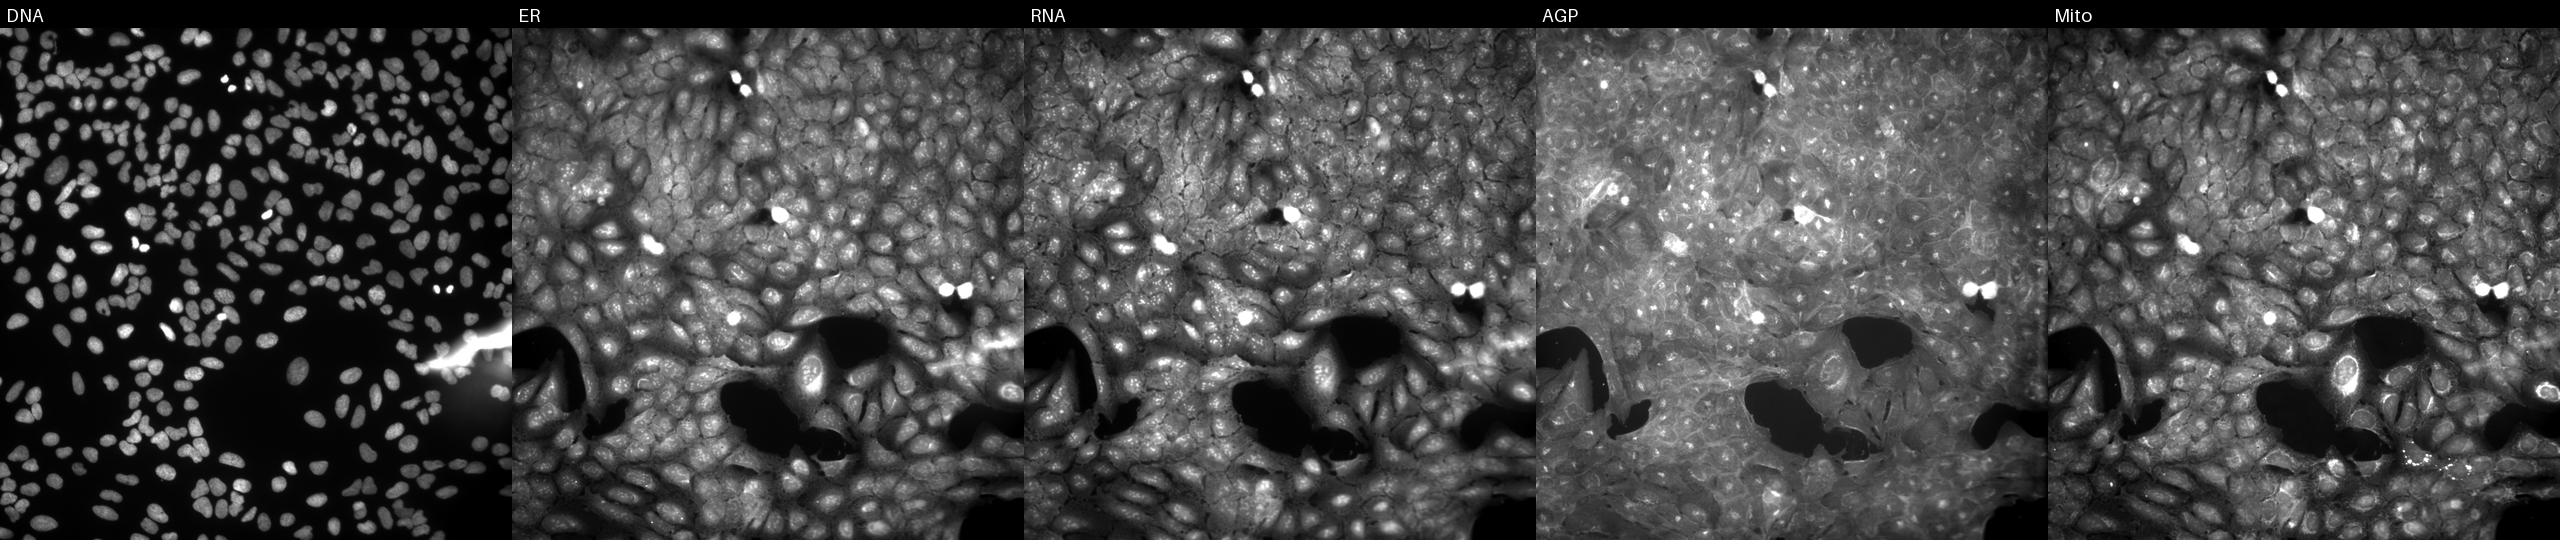
U2OS cells, Cell Painting assay, perturbed with a small-molecule compound (InChIKey SKBKYSWCKDUCNN-UHFFFAOYSA-N). From left to right: DNA (nuclei); ER (endoplasmic reticulum); RNA (nucleoli and cytoplasmic RNA); AGP (actin cytoskeleton, Golgi, and plasma membrane); Mito (mitochondria). Each panel is percentile-stretched 16-bit fluorescence. Source 9, plate GR00003381, well U38.